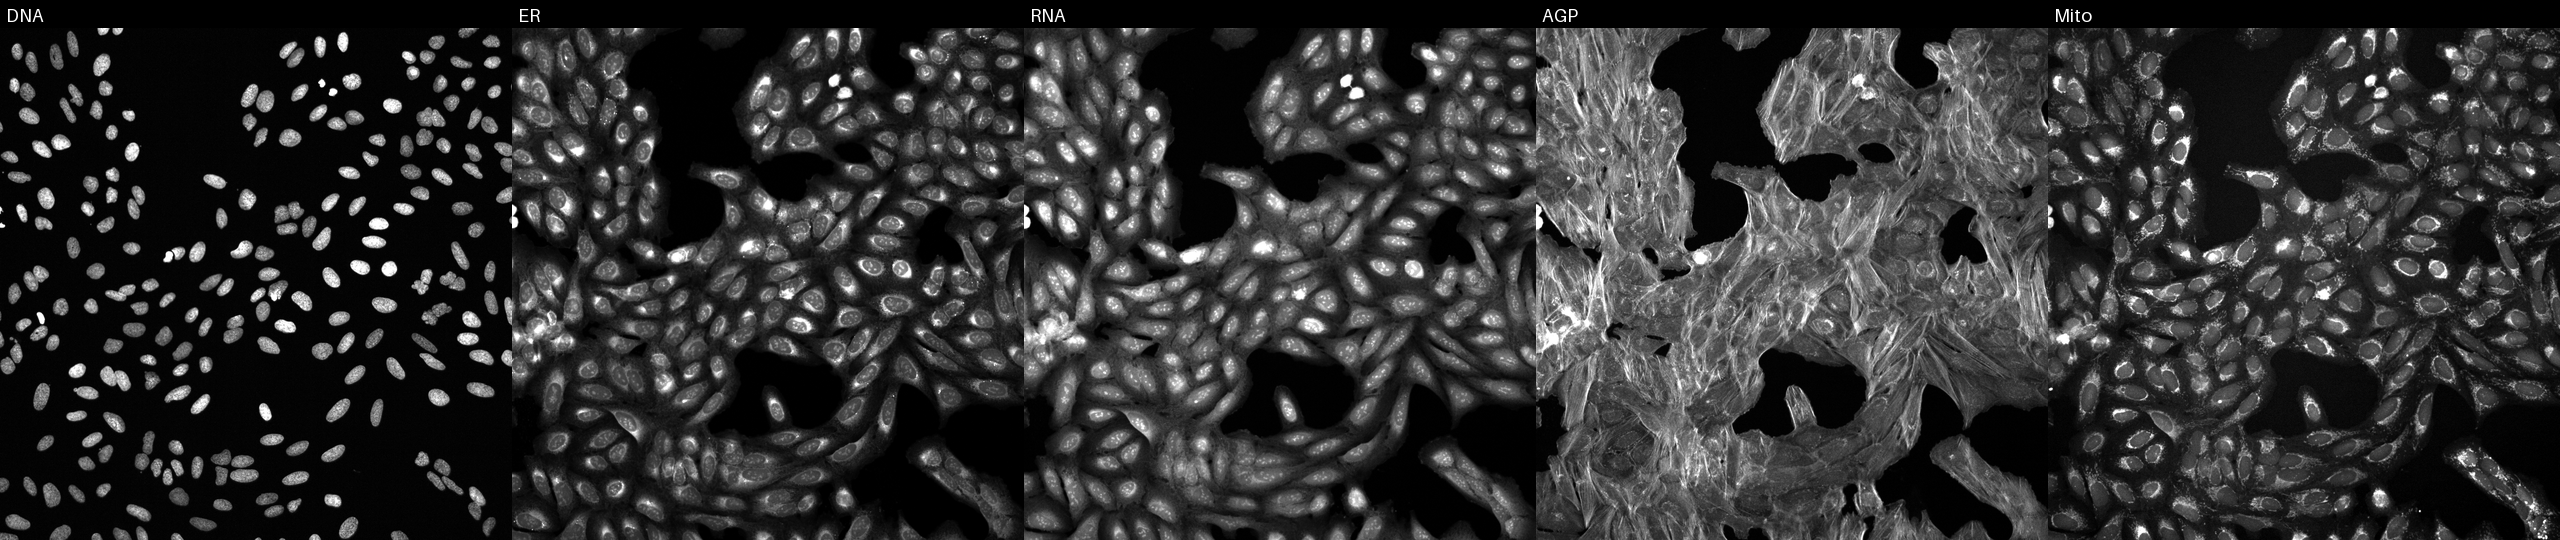
U2OS cells, Cell Painting assay, perturbed with a small-molecule compound (InChIKey JBIMVDZLSHOPLA-UHFFFAOYSA-N) [SMILES: CN(C)CCC=C1c2ccccc2COc2ccc(CC(=O)O)cc21]. Channels (left→right): DNA (nuclei); ER (endoplasmic reticulum); RNA (nucleoli and cytoplasmic RNA); AGP (actin cytoskeleton, Golgi, and plasma membrane); Mito (mitochondria). Each panel is percentile-stretched 16-bit fluorescence. Source 6, plate 110000293093, well I22.